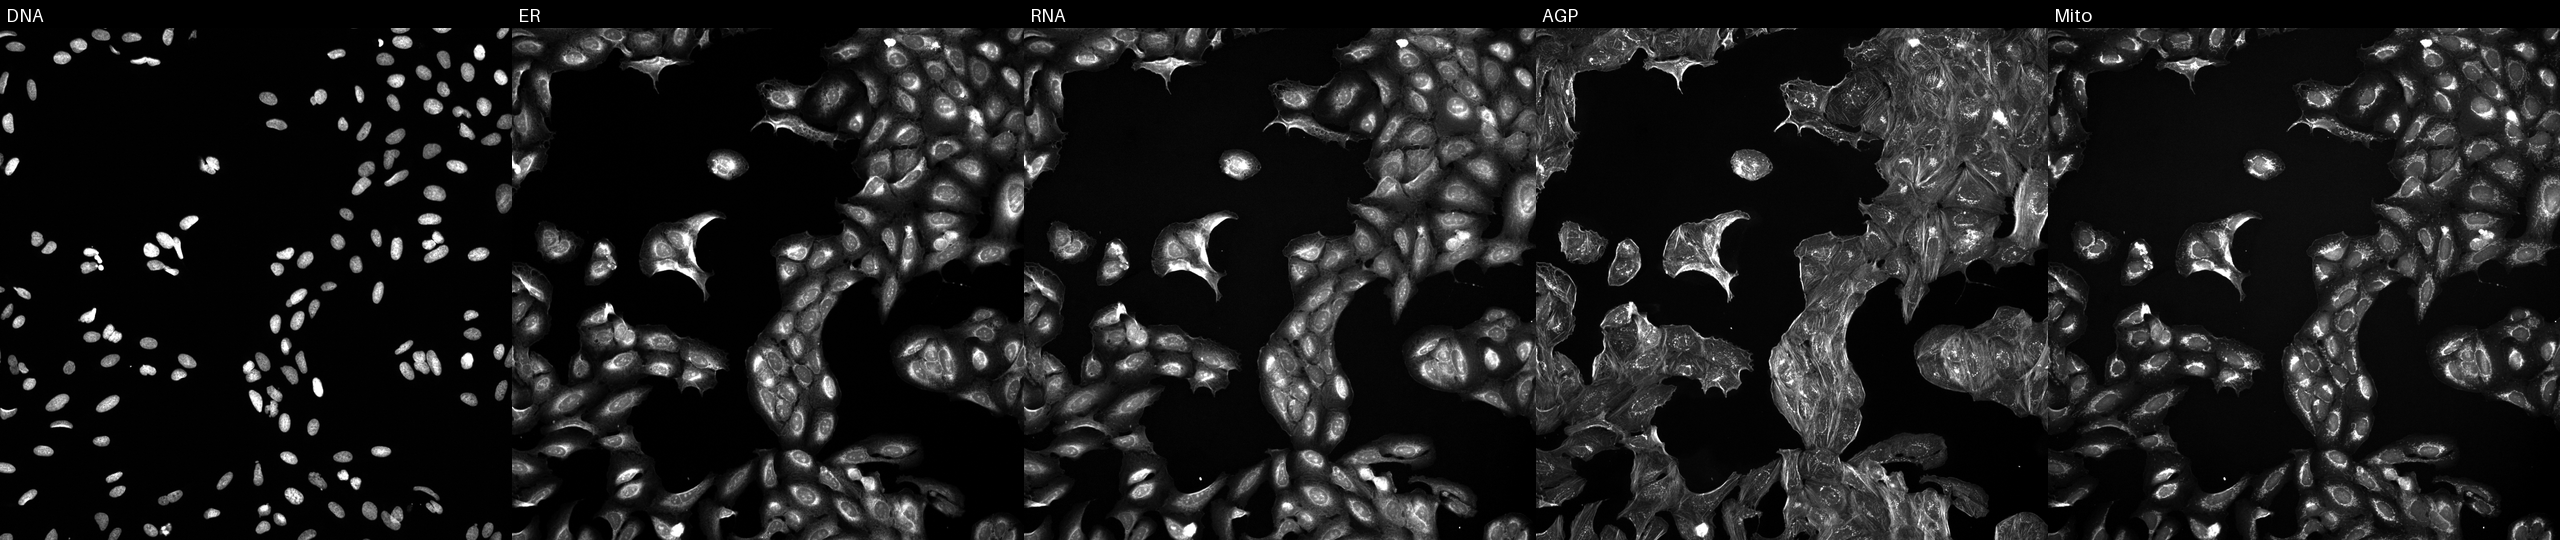
High-content fluorescence microscopy (Cell Painting). Cell line: U2OS. Perturbation: exposed to a small-molecule compound (InChIKey CWHUFRVAEUJCEF-UHFFFAOYSA-N) (JUMP id JCP2022_013856). The five panels, left to right, show DNA, ER, RNA, AGP, and Mito. Source 5, plate ACPJUM012, well G14.